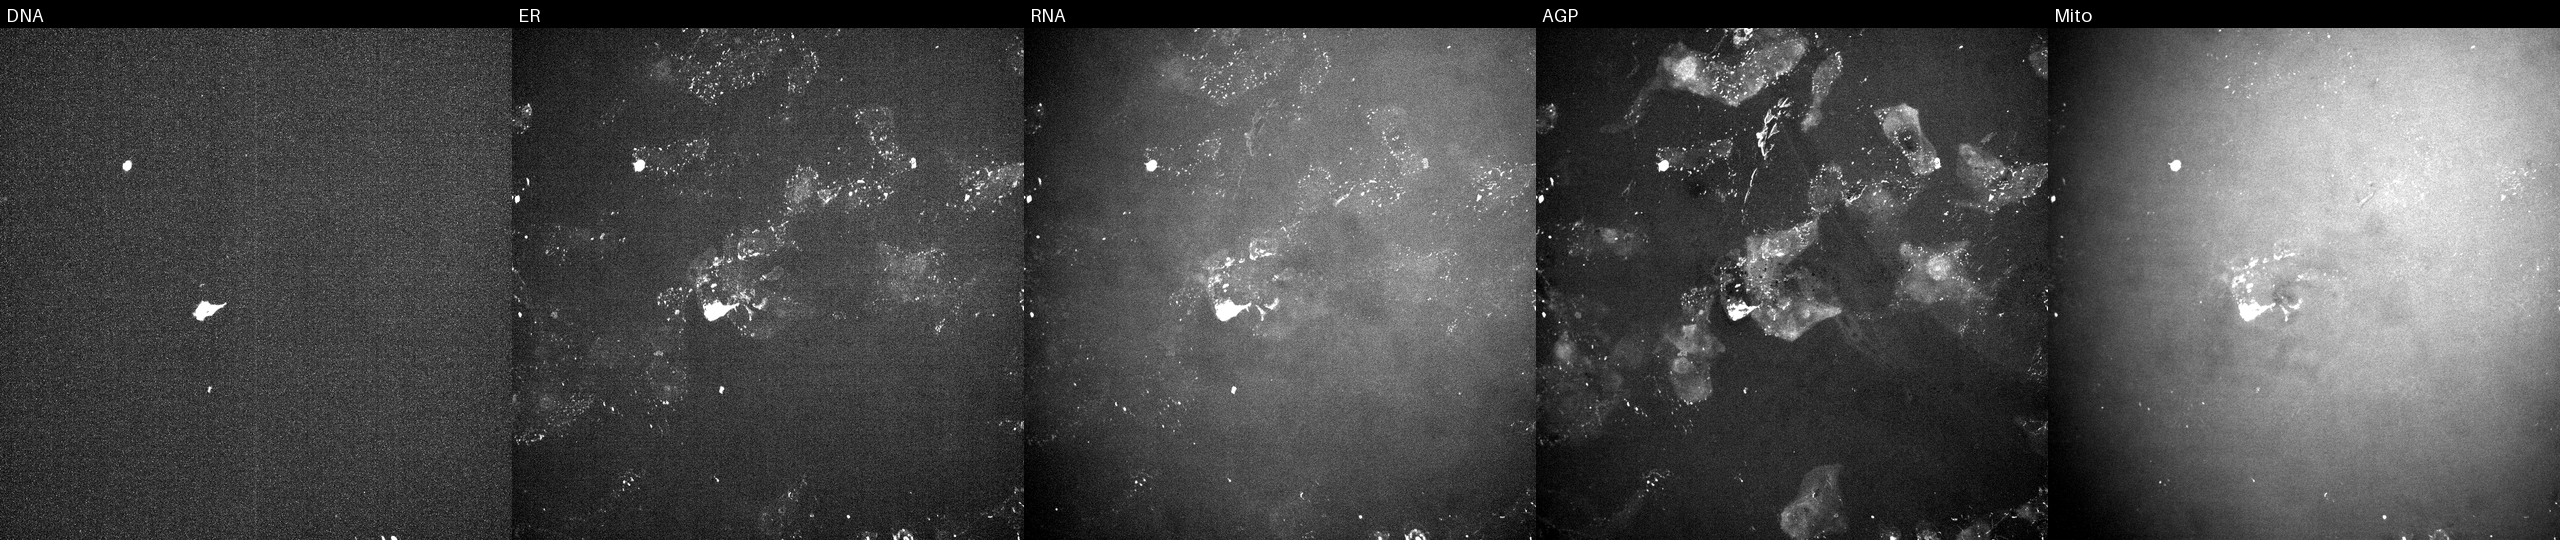
This image strip shows the five Cell Painting channels for a single field of U2OS cells treated with a small-molecule compound [SMILES: CC(=O)C(NC(=O)c1cccc(-c2ccccc2)n1)C(O)NC(CC(C)C)B(O)O] (JUMP id JCP2022_106219). Channels (left→right): Hoechst 33342, concanavalin A, SYTO 14, phalloidin and WGA, MitoTracker.